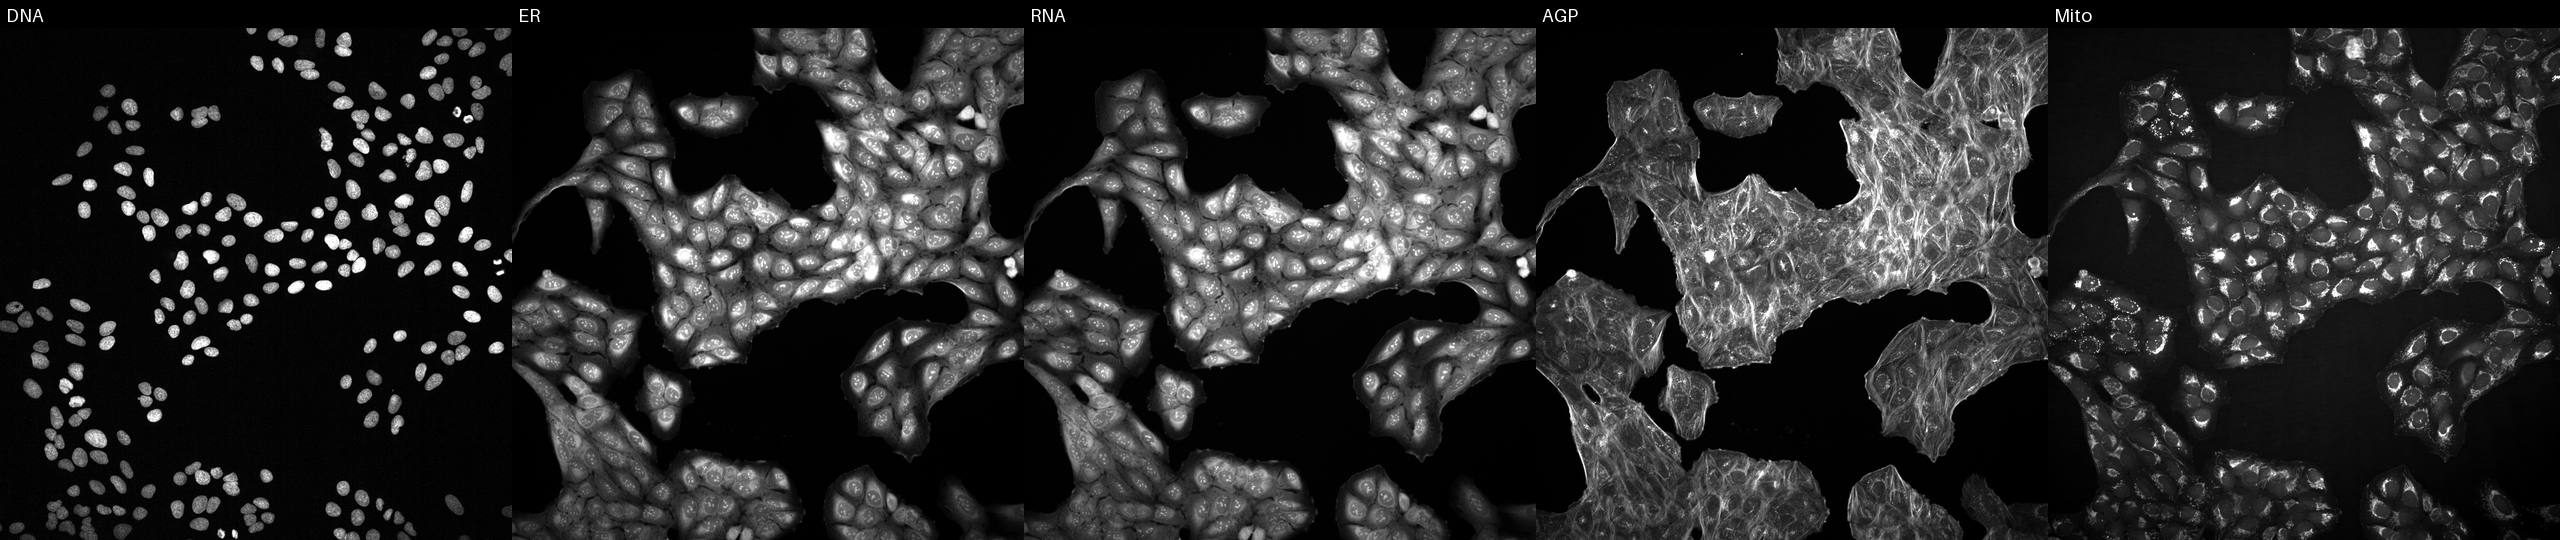
U2OS cells, Cell Painting assay, perturbed with a small-molecule compound [SMILES: O=C(CN1CCC(n2cnc3cc(C(F)(F)F)ccc32)CC1)Nc1ccc(Cl)c(Cl)c1] (JUMP id JCP2022_096402). Channels (left→right): DNA (nuclei); ER (endoplasmic reticulum); RNA (nucleoli and cytoplasmic RNA); AGP (actin cytoskeleton, Golgi, and plasma membrane); Mito (mitochondria). Each panel is percentile-stretched 16-bit fluorescence.